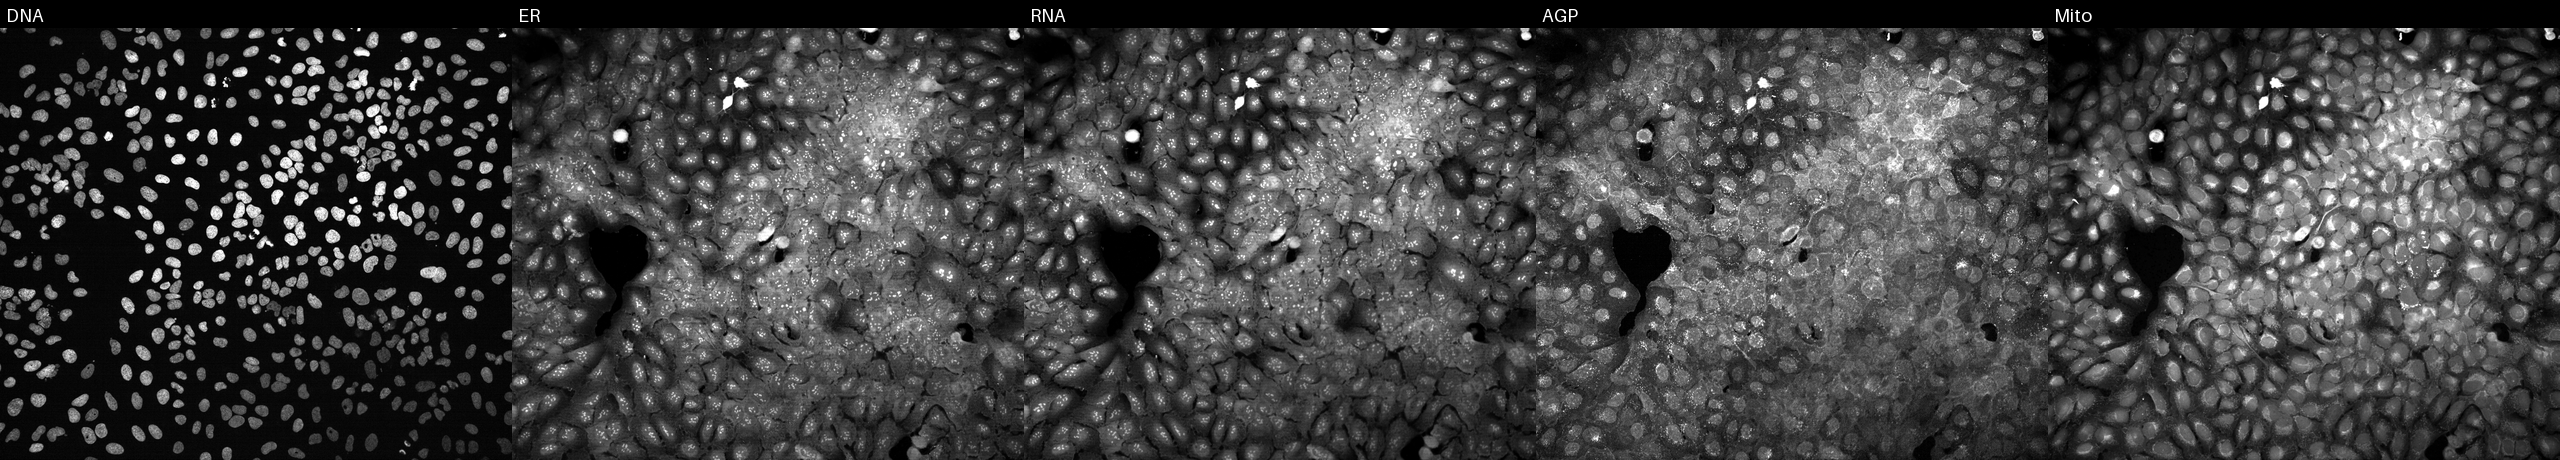
High-content fluorescence microscopy (Cell Painting). Cell line: U2OS. Perturbation: CRISPR-edited to disrupt ATP1B4 (JUMP id JCP2022_800707). The five panels, left to right, show Hoechst 33342, concanavalin A, SYTO 14, phalloidin and WGA, MitoTracker.